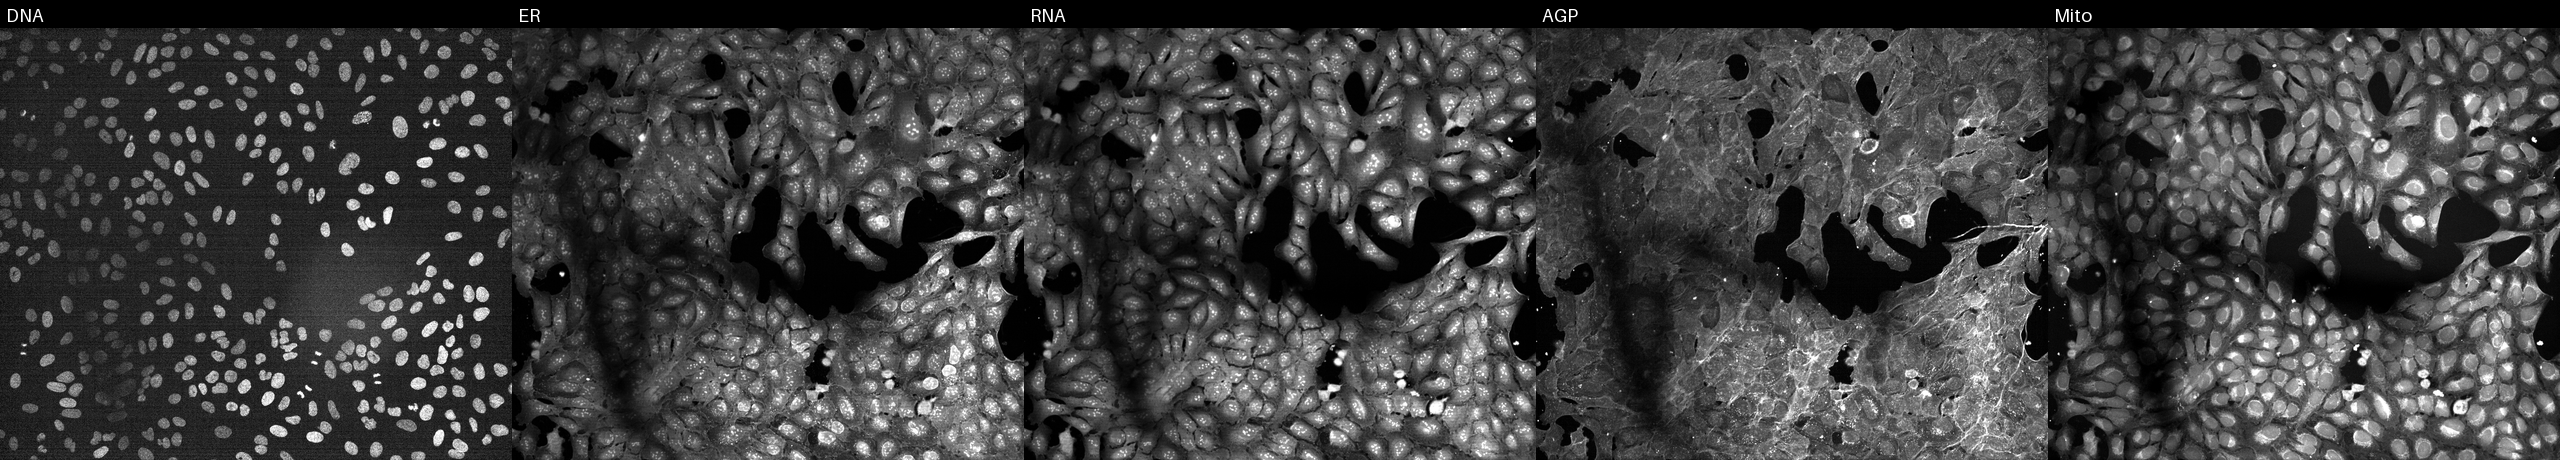
This image strip shows the five Cell Painting channels for a single field of U2OS cells treated with DMSO vehicle only (negative control). The five panels, left to right, show DNA, ER, RNA, AGP, and Mito.